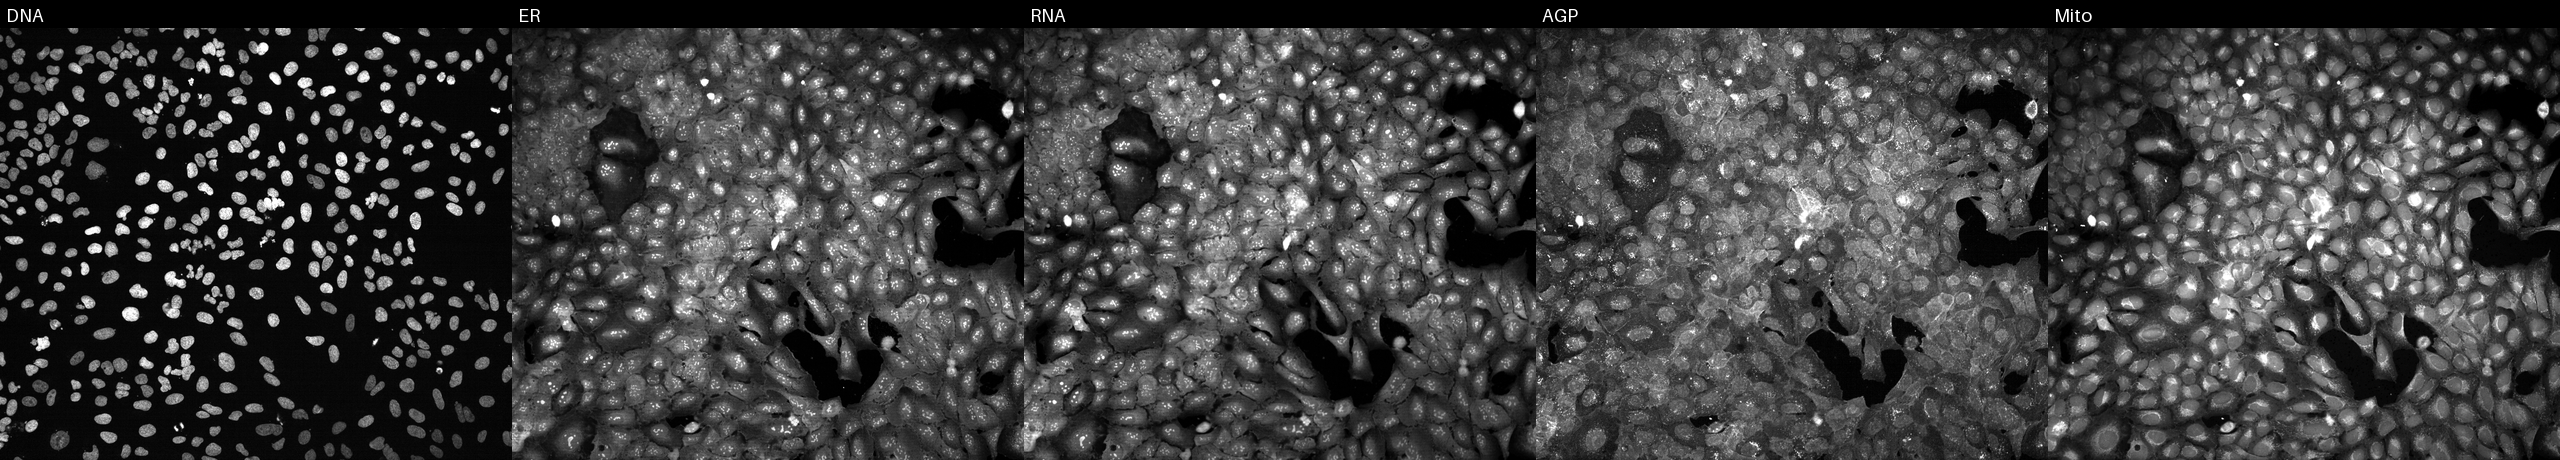
JUMP Cell Painting — CRISPR plate. U2OS cells with DROSHA knocked out by CRISPR. The five panels, left to right, show DNA, ER, RNA, AGP, and Mito.